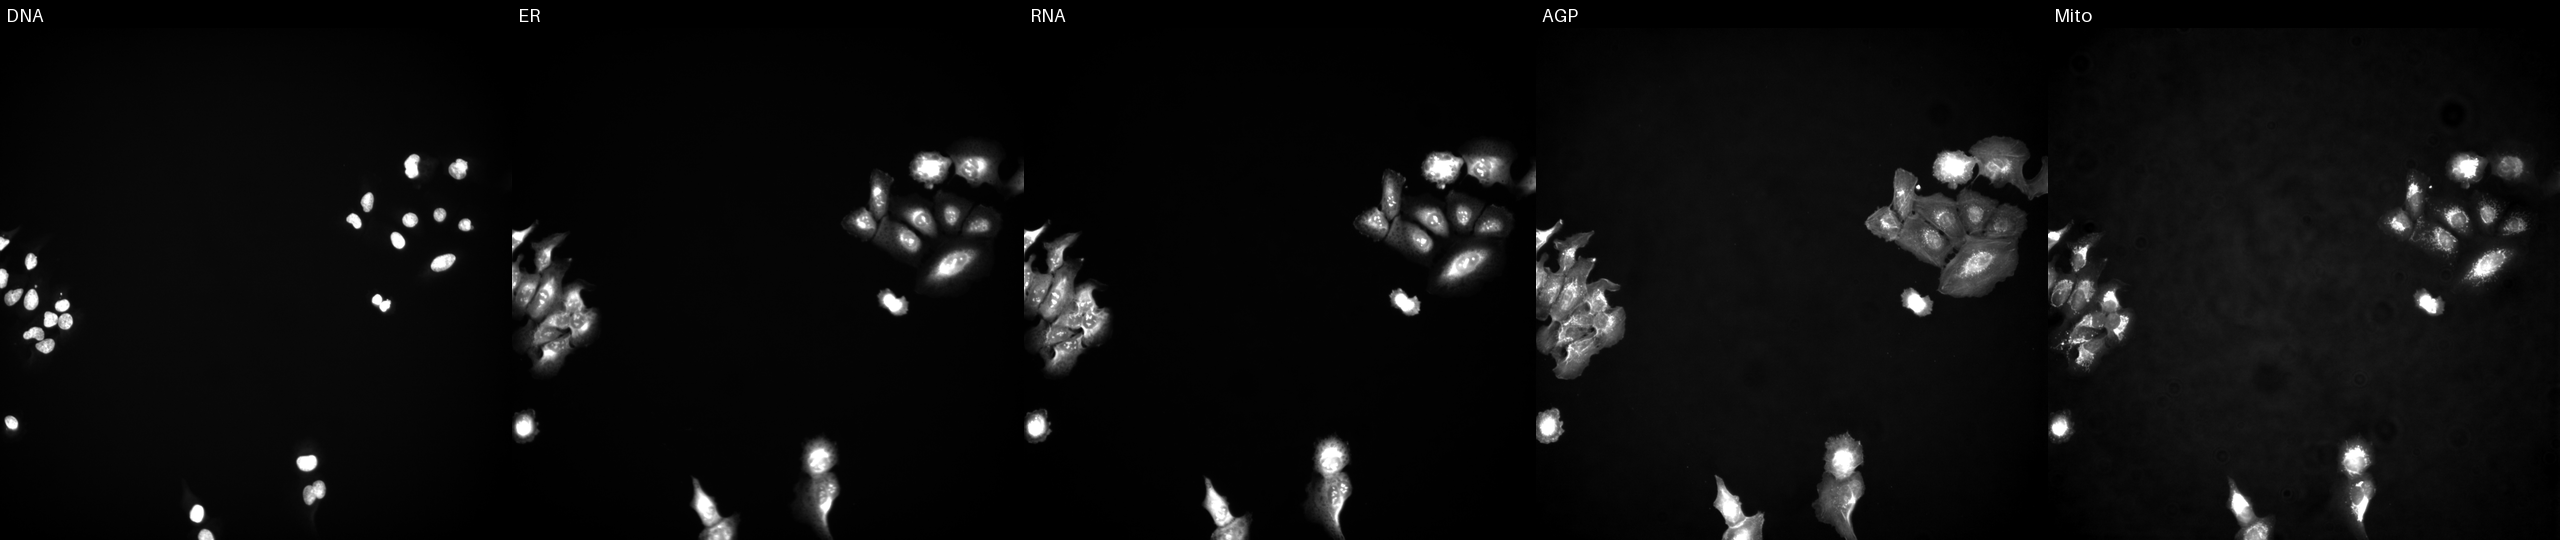
U2OS cells, Cell Painting assay, transduced with an ORF construct for MAP3K9 (JUMP id JCP2022_910227). Panels show, left to right, Hoechst 33342, concanavalin A, SYTO 14, phalloidin and WGA, MitoTracker. Each panel is percentile-stretched 16-bit fluorescence. Source 4, plate BR00123945, well N12.